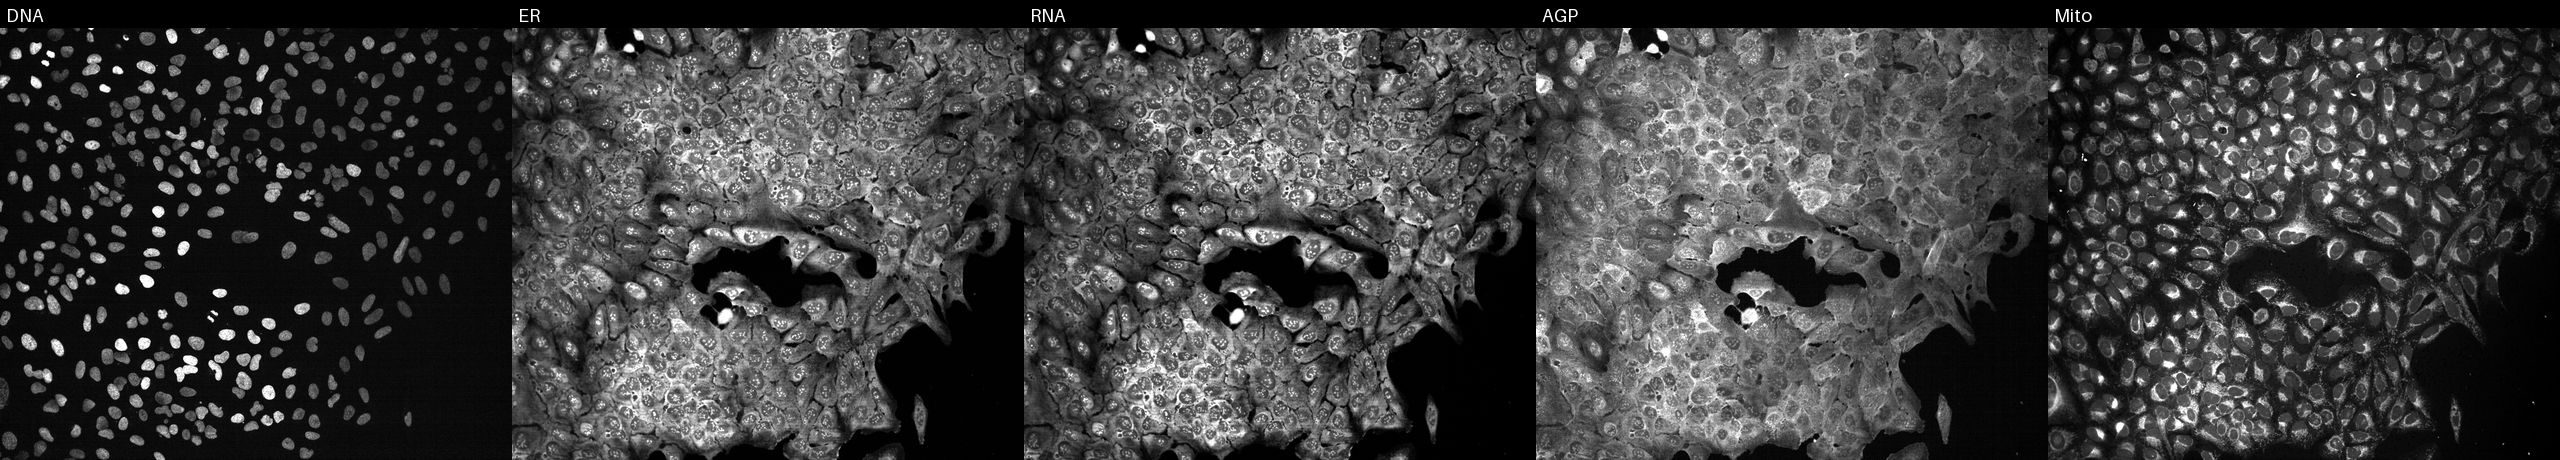
Channels (left→right): Hoechst 33342, concanavalin A, SYTO 14, phalloidin and WGA, MitoTracker. U2OS osteosarcoma cells with SULT4A1 knocked out by CRISPR (JUMP id JCP2022_806882). Cell Painting assay, JUMP-CP dataset.